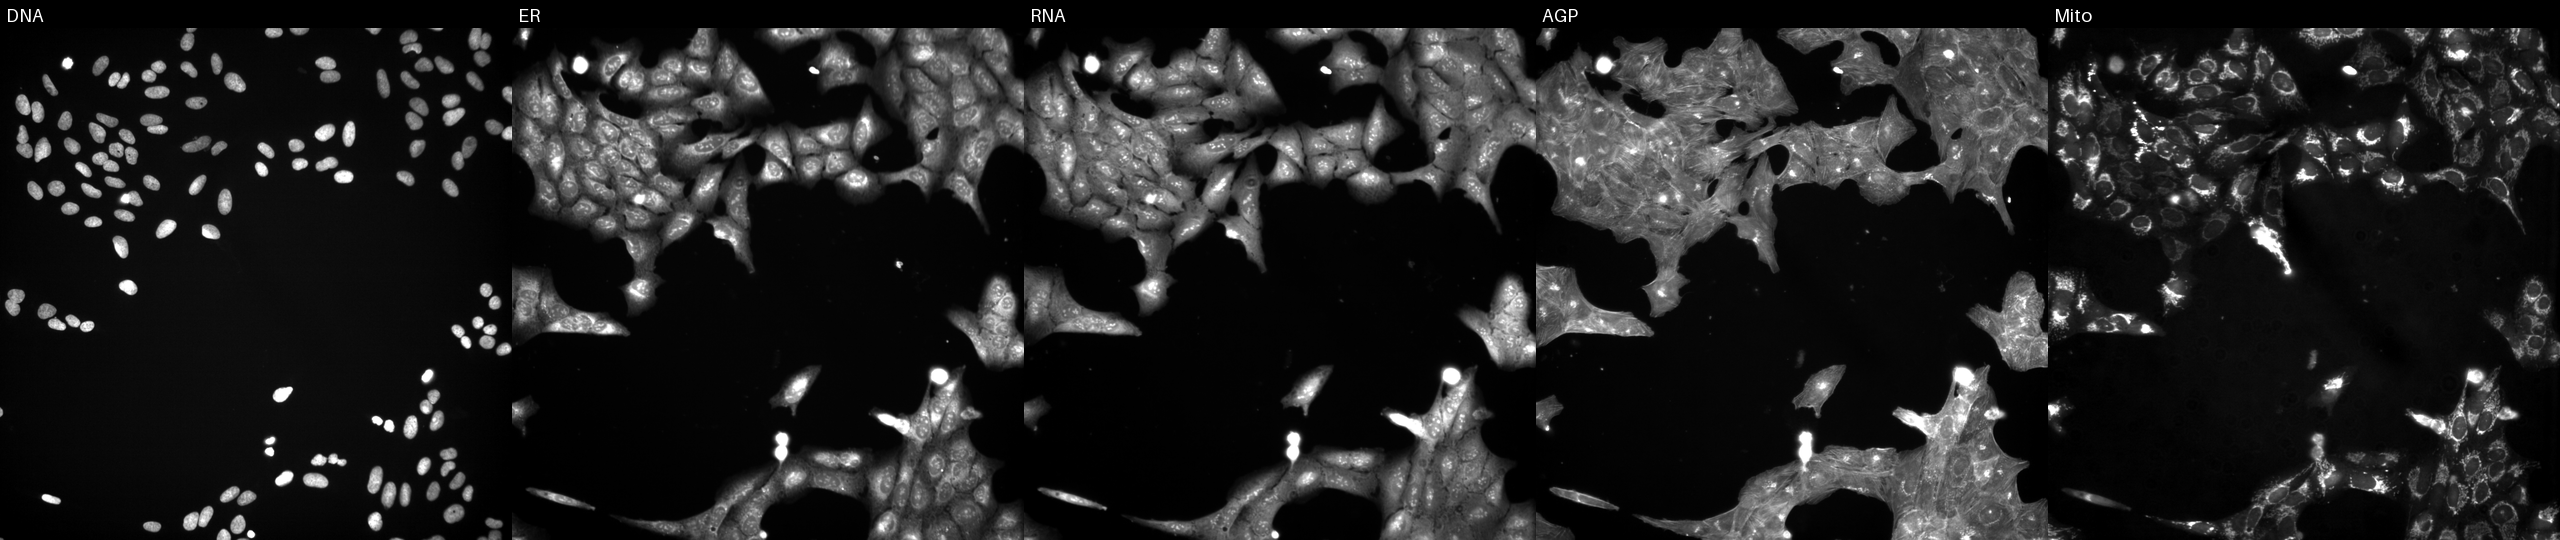
Five-channel Cell Painting image of U2OS cells perturbed with a small-molecule compound (InChIKey BLVQHYHDYFTPDV-UHFFFAOYSA-N). The five panels, left to right, show DNA, ER, RNA, AGP, and Mito.